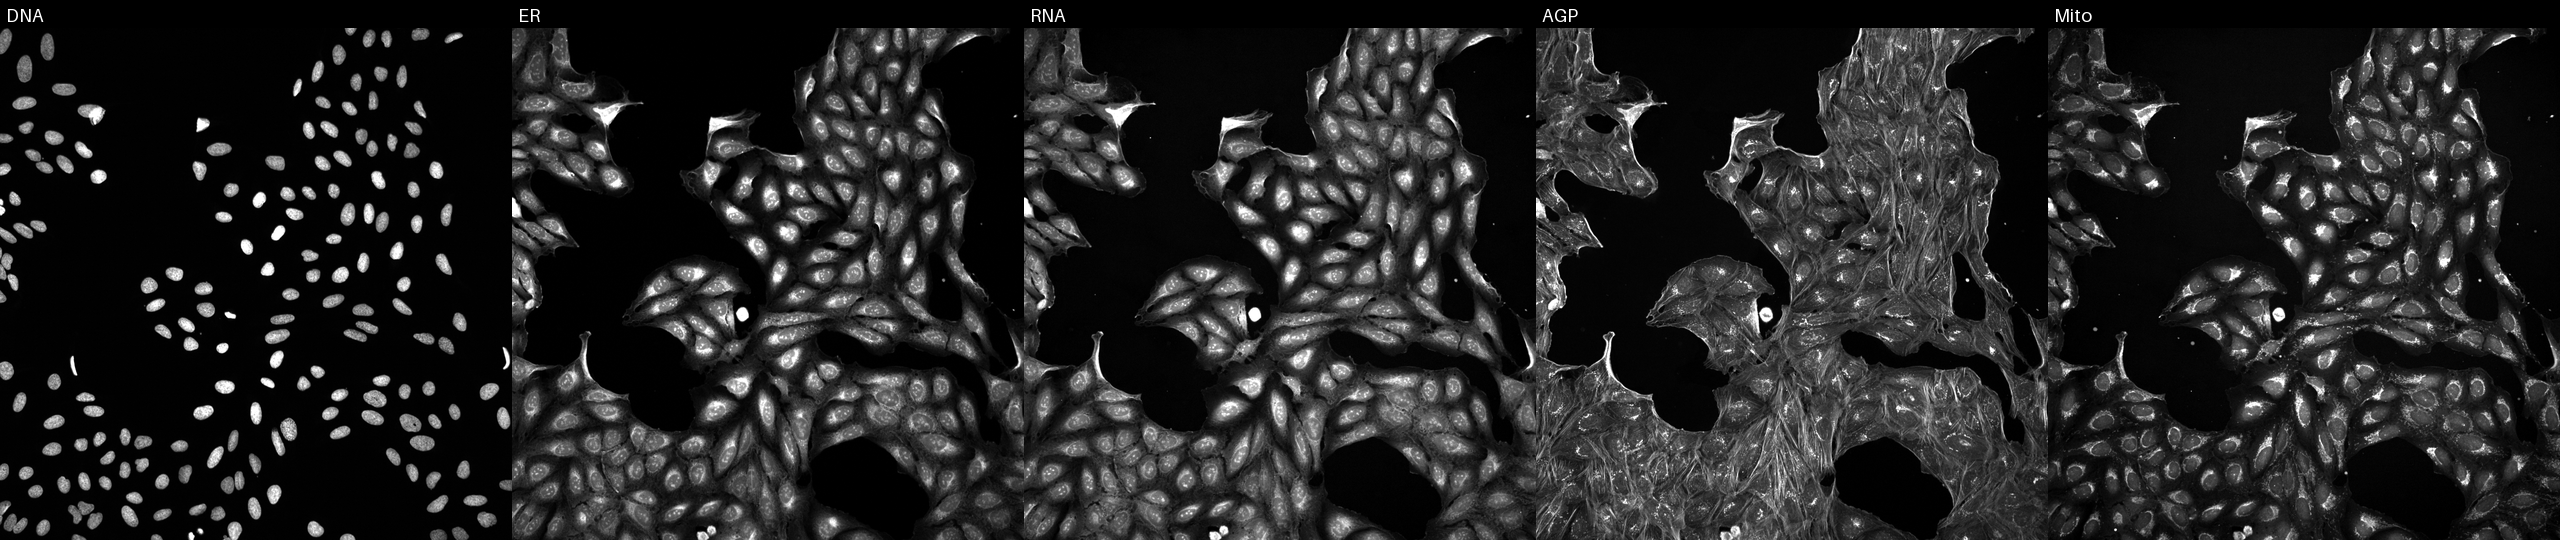
JUMP Cell Painting — TARGET2 plate. U2OS cells treated with a small-molecule compound (InChIKey RNSLRQNDXRSASX-UHFFFAOYSA-N) (JUMP id JCP2022_079562). From left to right: Hoechst 33342, concanavalin A, SYTO 14, phalloidin and WGA, MitoTracker. Source 5, plate ACPJUM032, well A15.